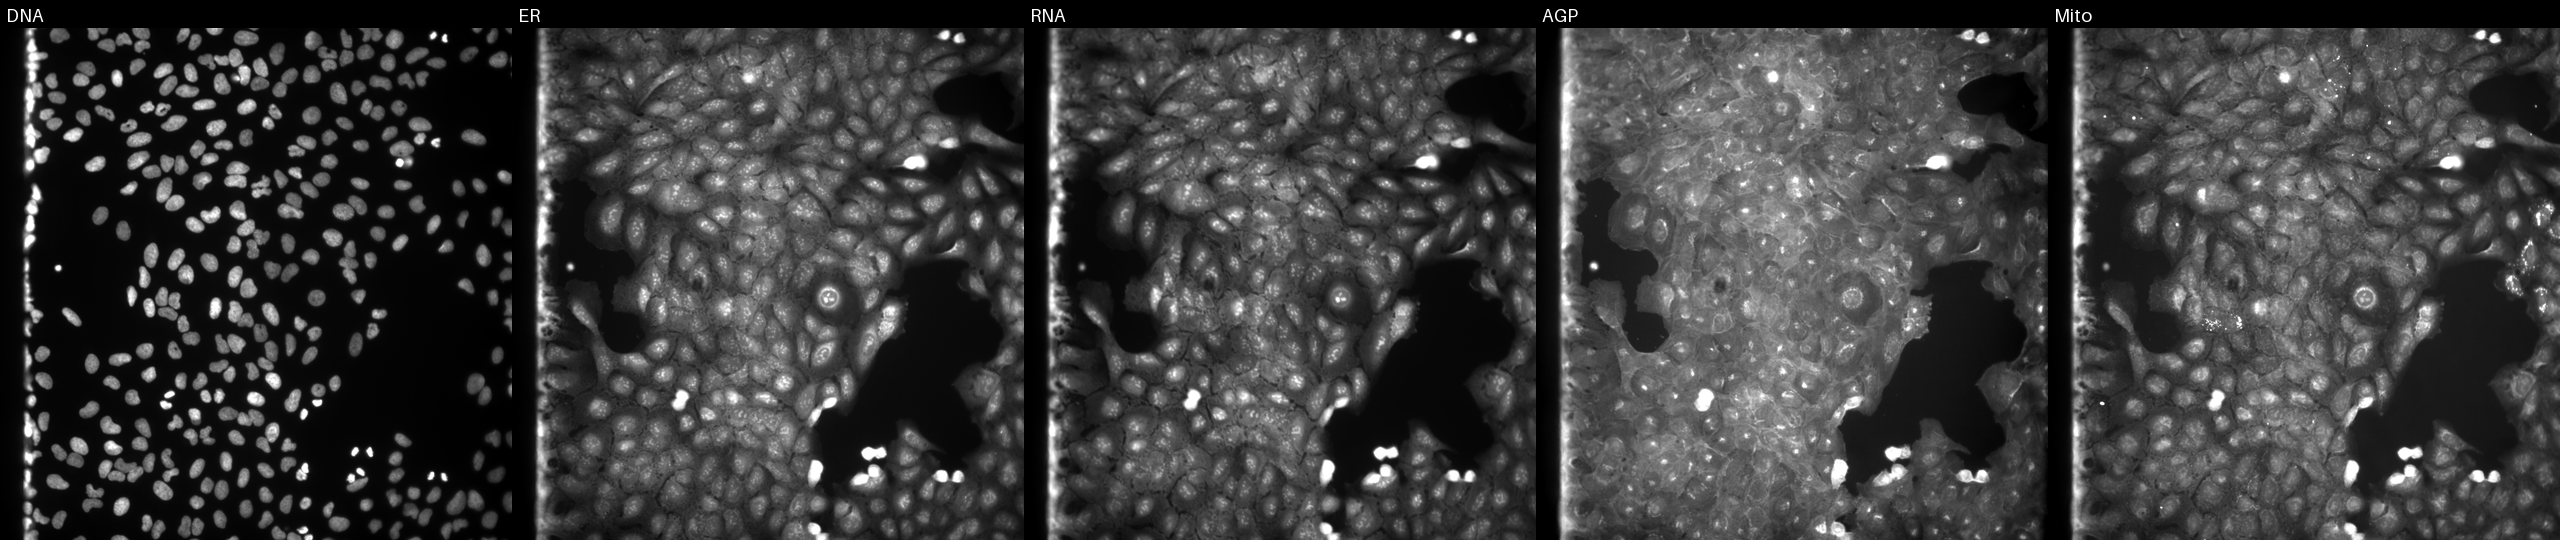
From left to right: DNA, ER, RNA, AGP, and Mito. U2OS osteosarcoma cells exposed to a small-molecule compound. Cell Painting assay, JUMP-CP dataset.